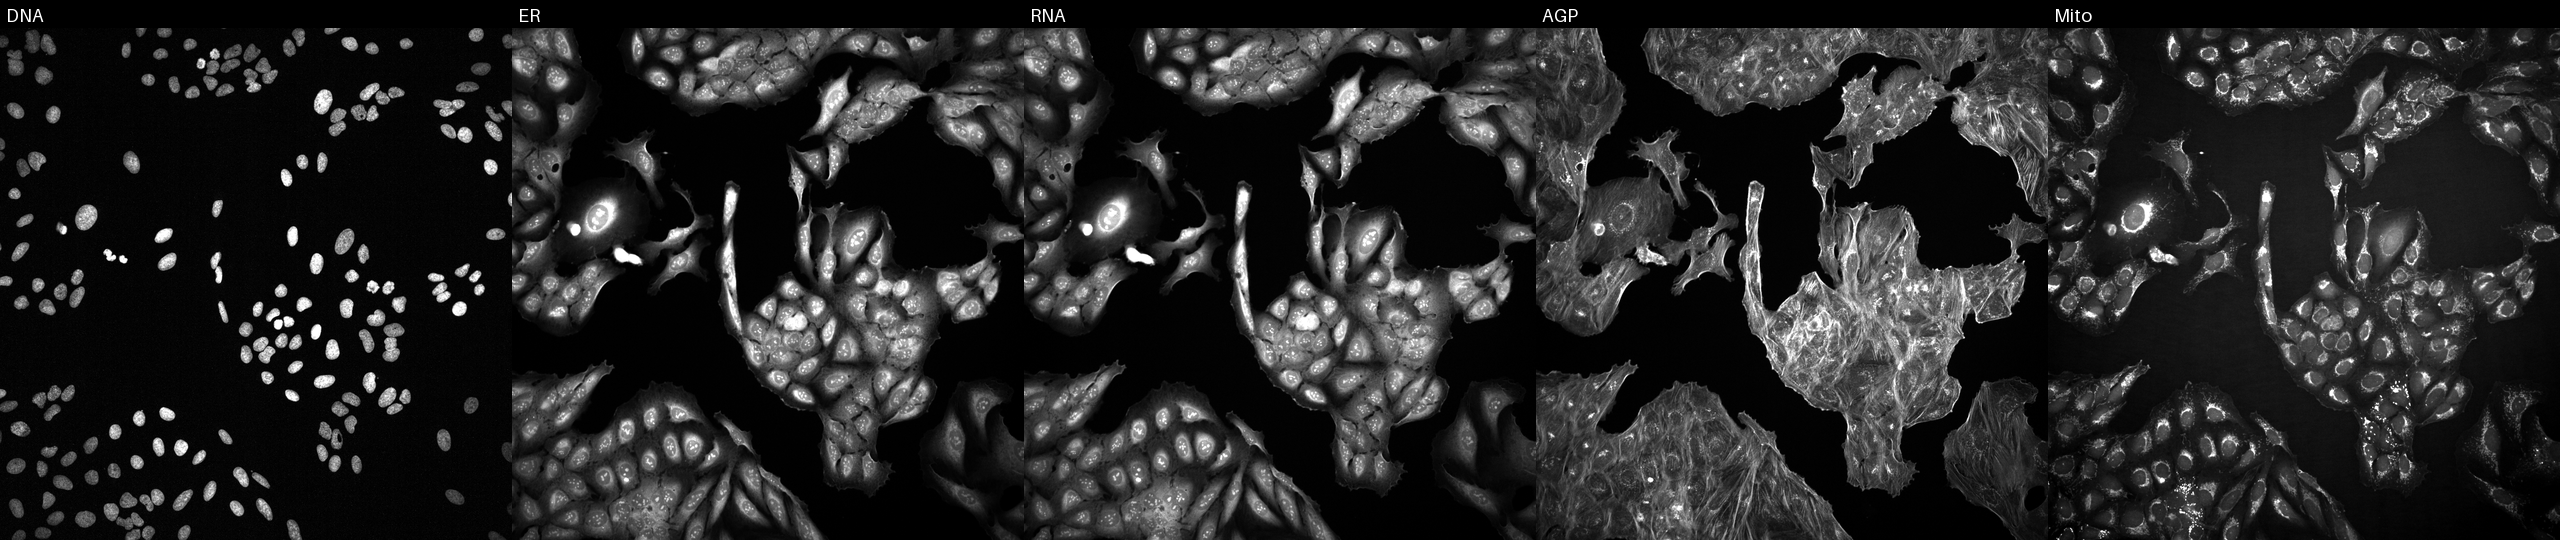
Five-channel Cell Painting image of U2OS cells treated with a small-molecule compound (InChIKey HNOLVYVVGFTNMU-UHFFFAOYSA-N) [SMILES: COCc1cncc(C(=O)O)c1]. Channels (left→right): Hoechst 33342, concanavalin A, SYTO 14, phalloidin and WGA, MitoTracker.